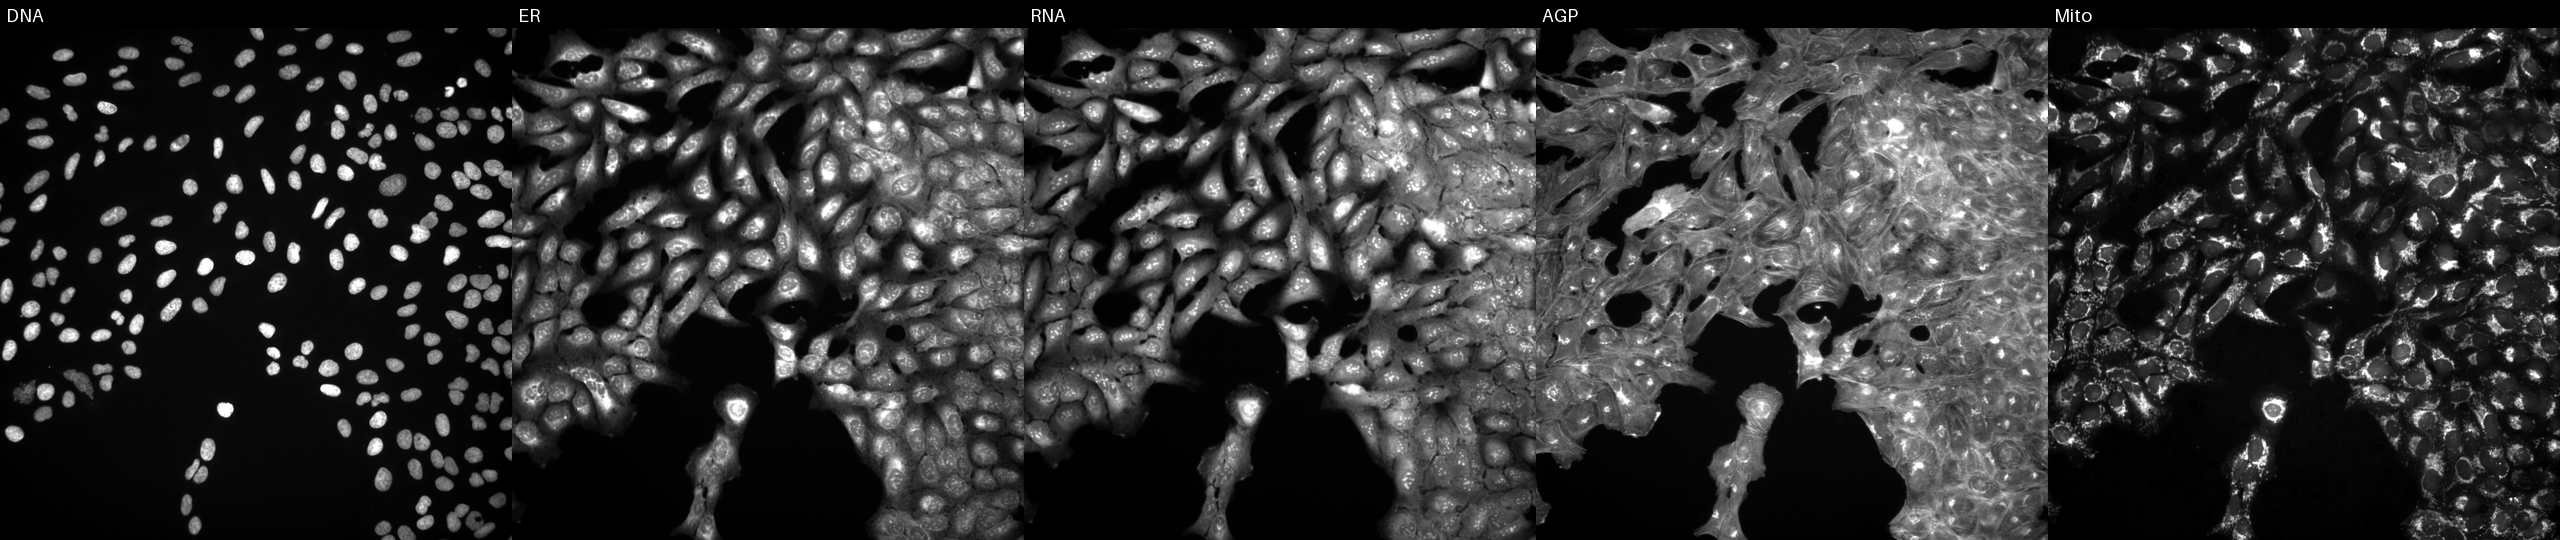
JUMP Cell Painting — TARGET2 plate. U2OS cells treated with a small-molecule compound (InChIKey UGYXPZQILZRKJJ-UHFFFAOYSA-N) [SMILES: Cc1[nH]cnc1CCN]. Panels show, left to right, Hoechst 33342, concanavalin A, SYTO 14, phalloidin and WGA, MitoTracker.